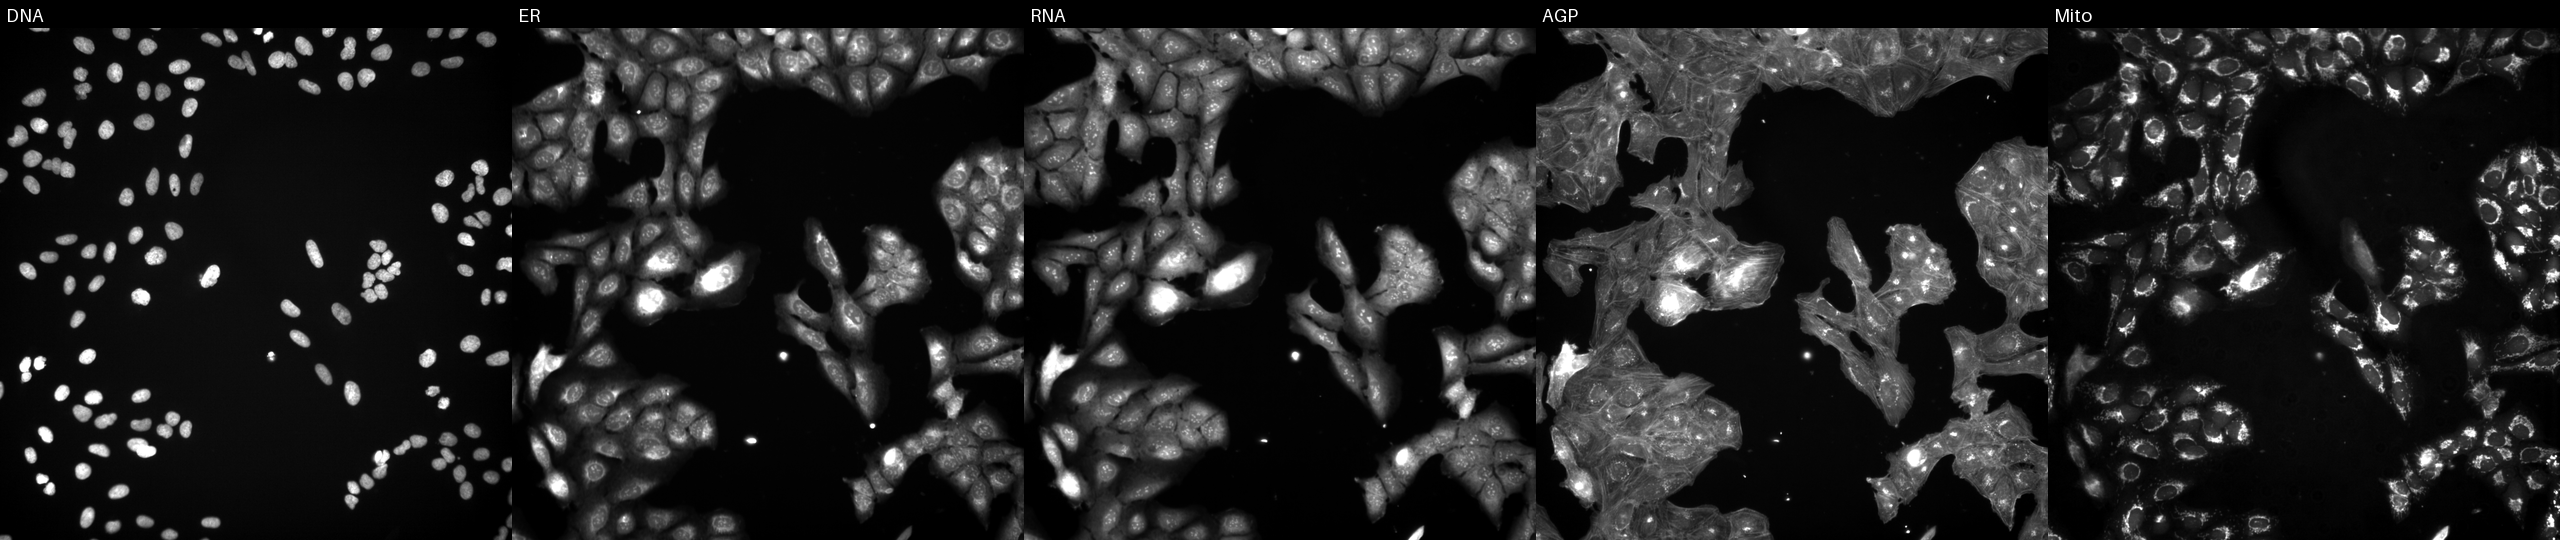
This image strip shows the five Cell Painting channels for a single field of U2OS cells exposed to DMSO alone as a negative control. The five panels, left to right, show Hoechst 33342, concanavalin A, SYTO 14, phalloidin and WGA, MitoTracker. Source 3, plate JCPQC053, well H17.